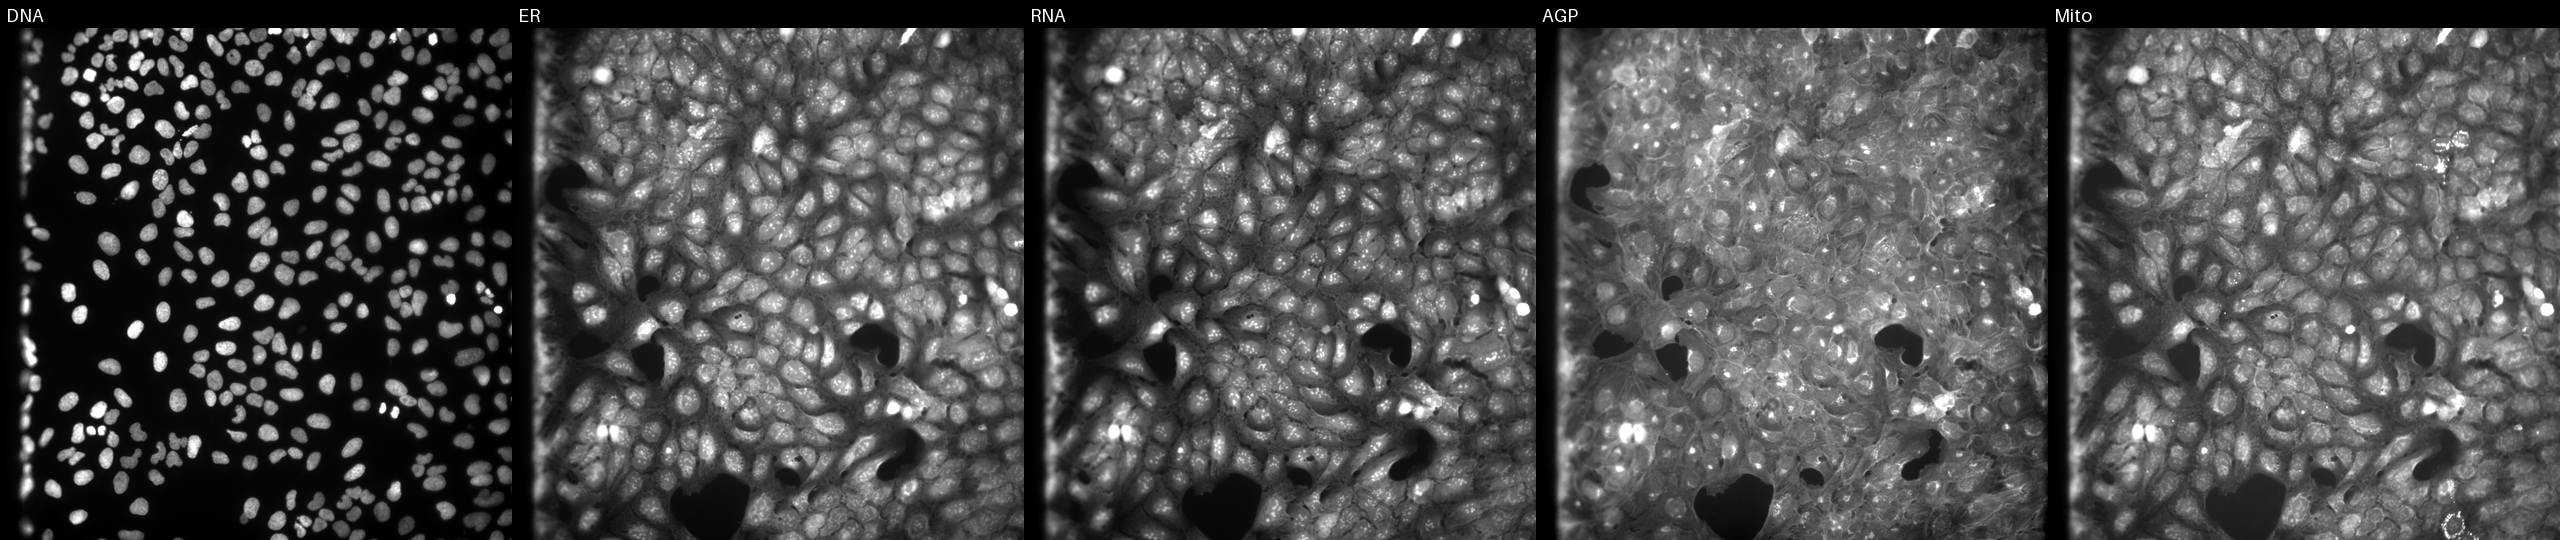
U2OS cells, Cell Painting assay, exposed to a small-molecule compound. Channels (left→right): DNA, ER, RNA, AGP, and Mito. Each panel is percentile-stretched 16-bit fluorescence.